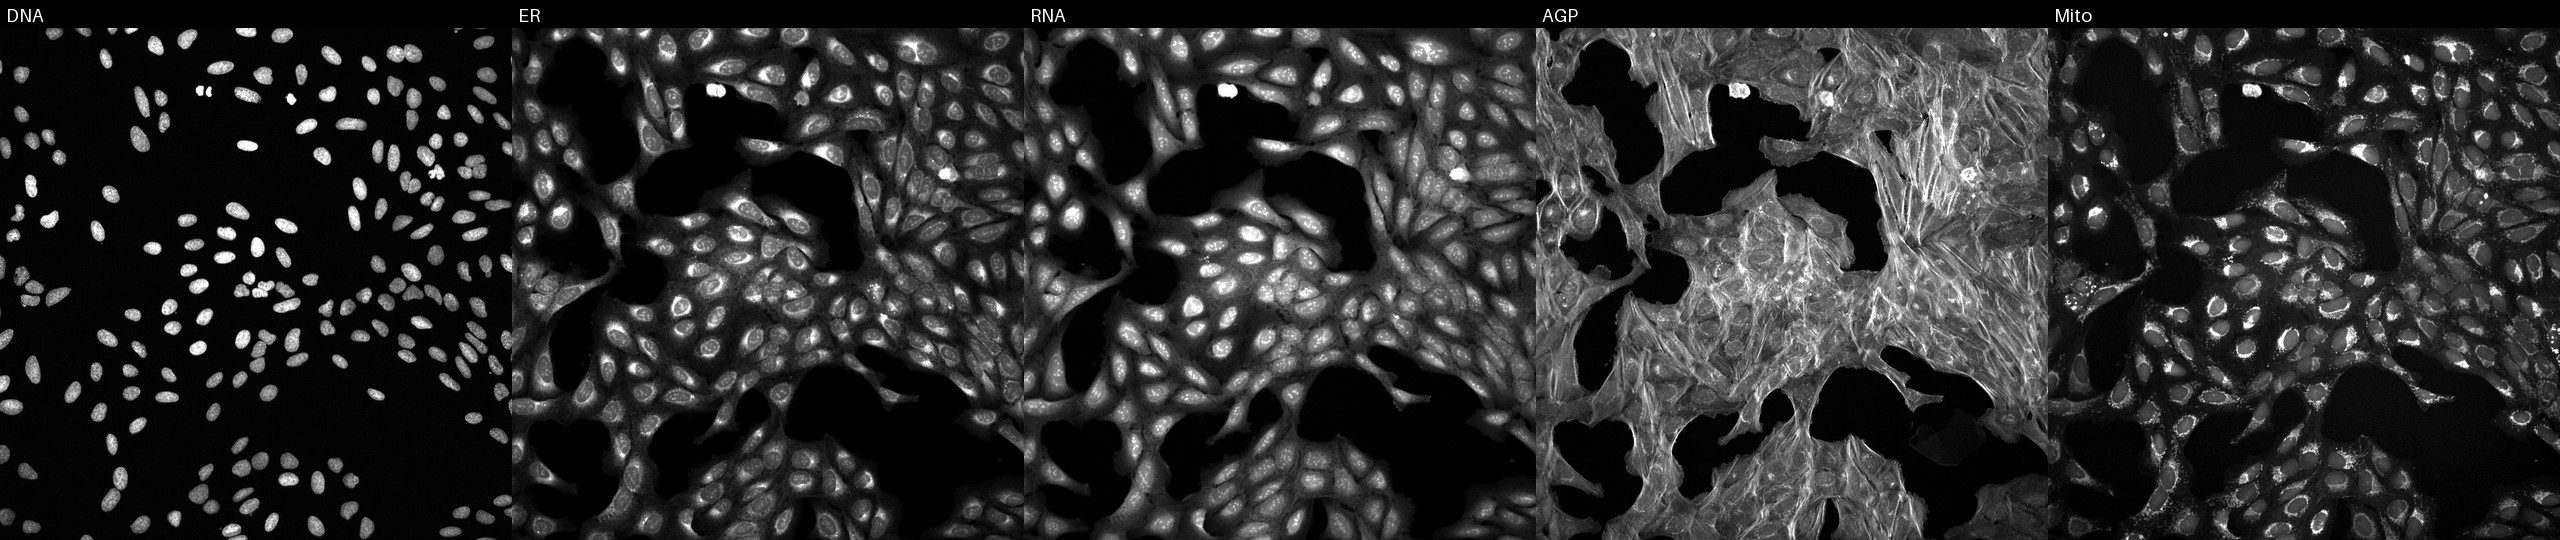
U2OS cells, Cell Painting assay, exposed to a small-molecule compound (InChIKey KAQKFAOMNZTLHT-UHFFFAOYSA-N). Channels (left→right): DNA, ER, RNA, AGP, and Mito. Each panel is percentile-stretched 16-bit fluorescence.